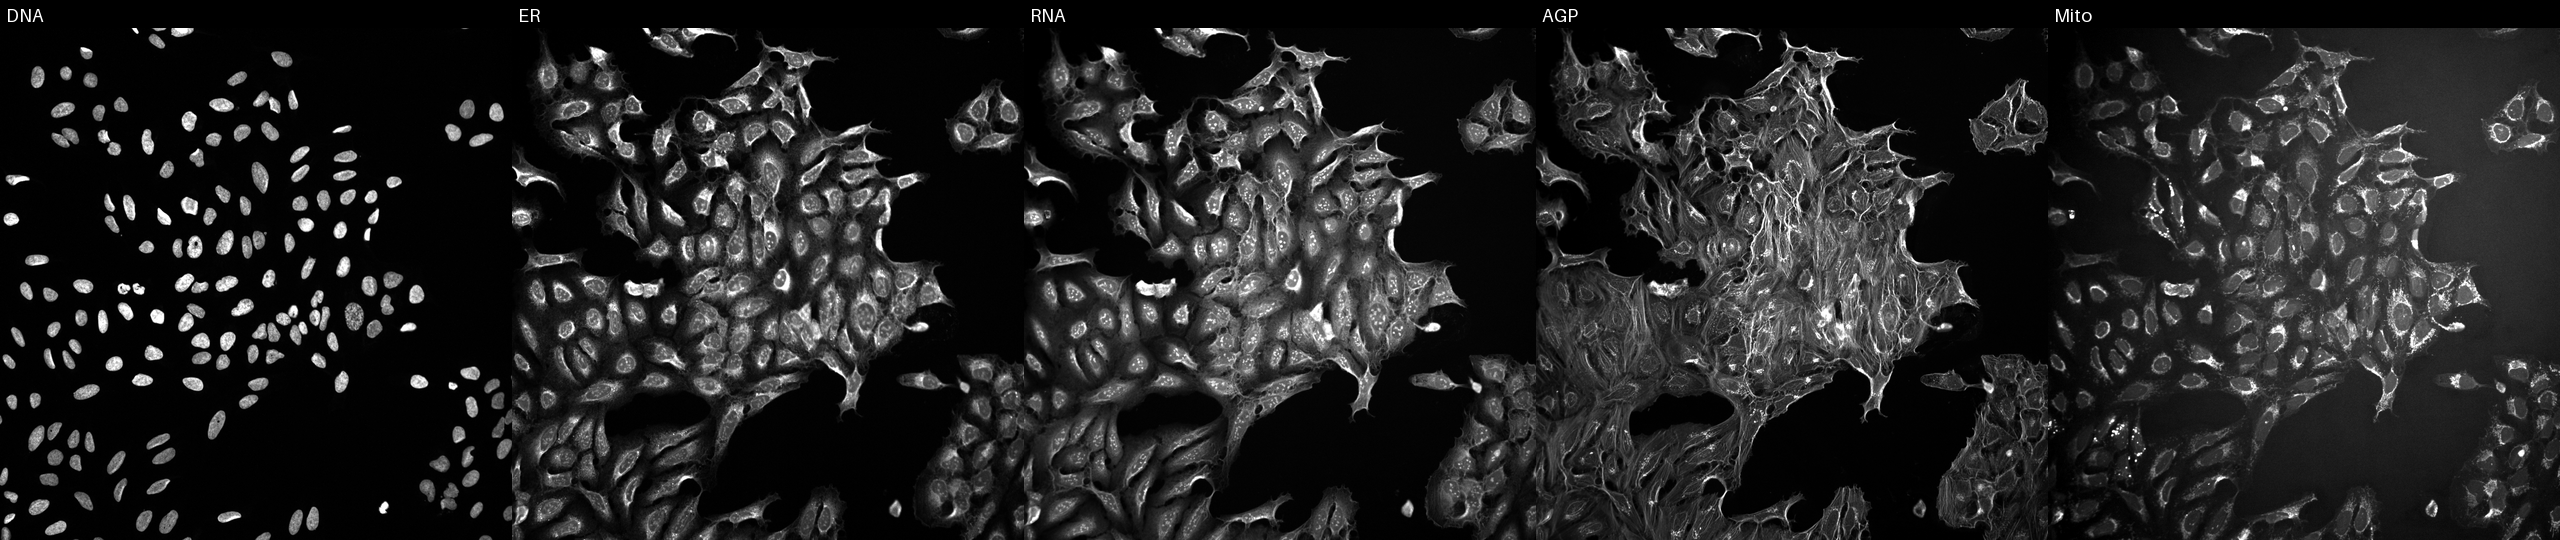
High-content fluorescence microscopy (Cell Painting). Cell line: U2OS. Perturbation: treated with a small-molecule compound [SMILES: O=C(Cn1nnc2ccccc21)NCc1cncc(-c2ccco2)c1] (JUMP id JCP2022_019575). Channels (left→right): DNA, ER, RNA, AGP, and Mito.